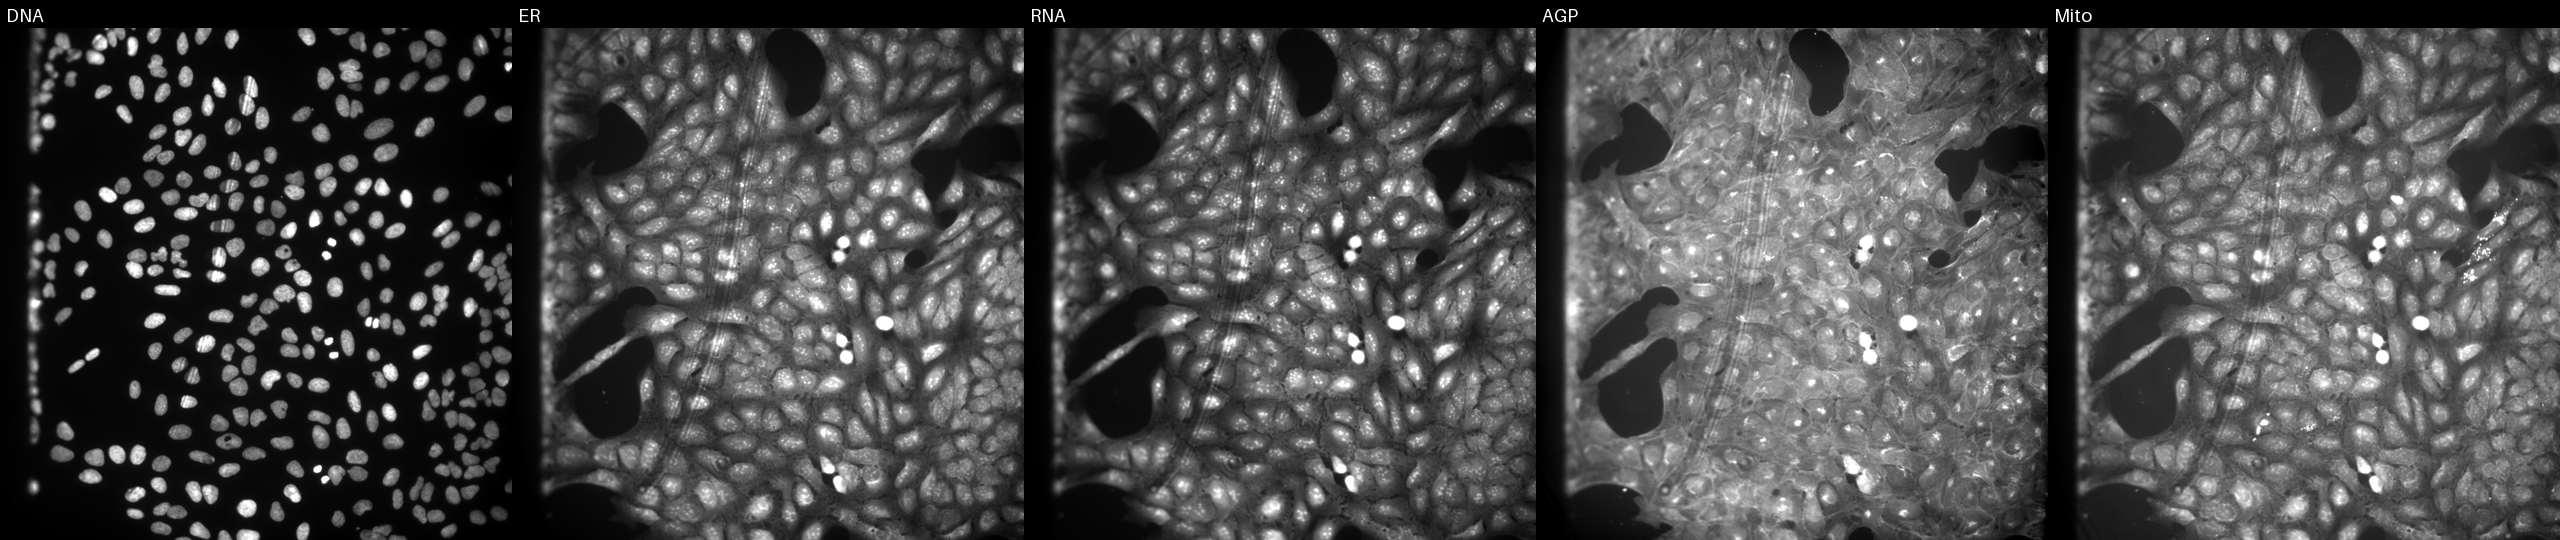
High-content fluorescence microscopy (Cell Painting). Cell line: U2OS. Perturbation: exposed to a small-molecule compound (InChIKey AAWUYRPZLXBHIA-UHFFFAOYSA-N). Channels (left→right): DNA, ER, RNA, AGP, and Mito. Source 9, plate GR00003382, well A09.